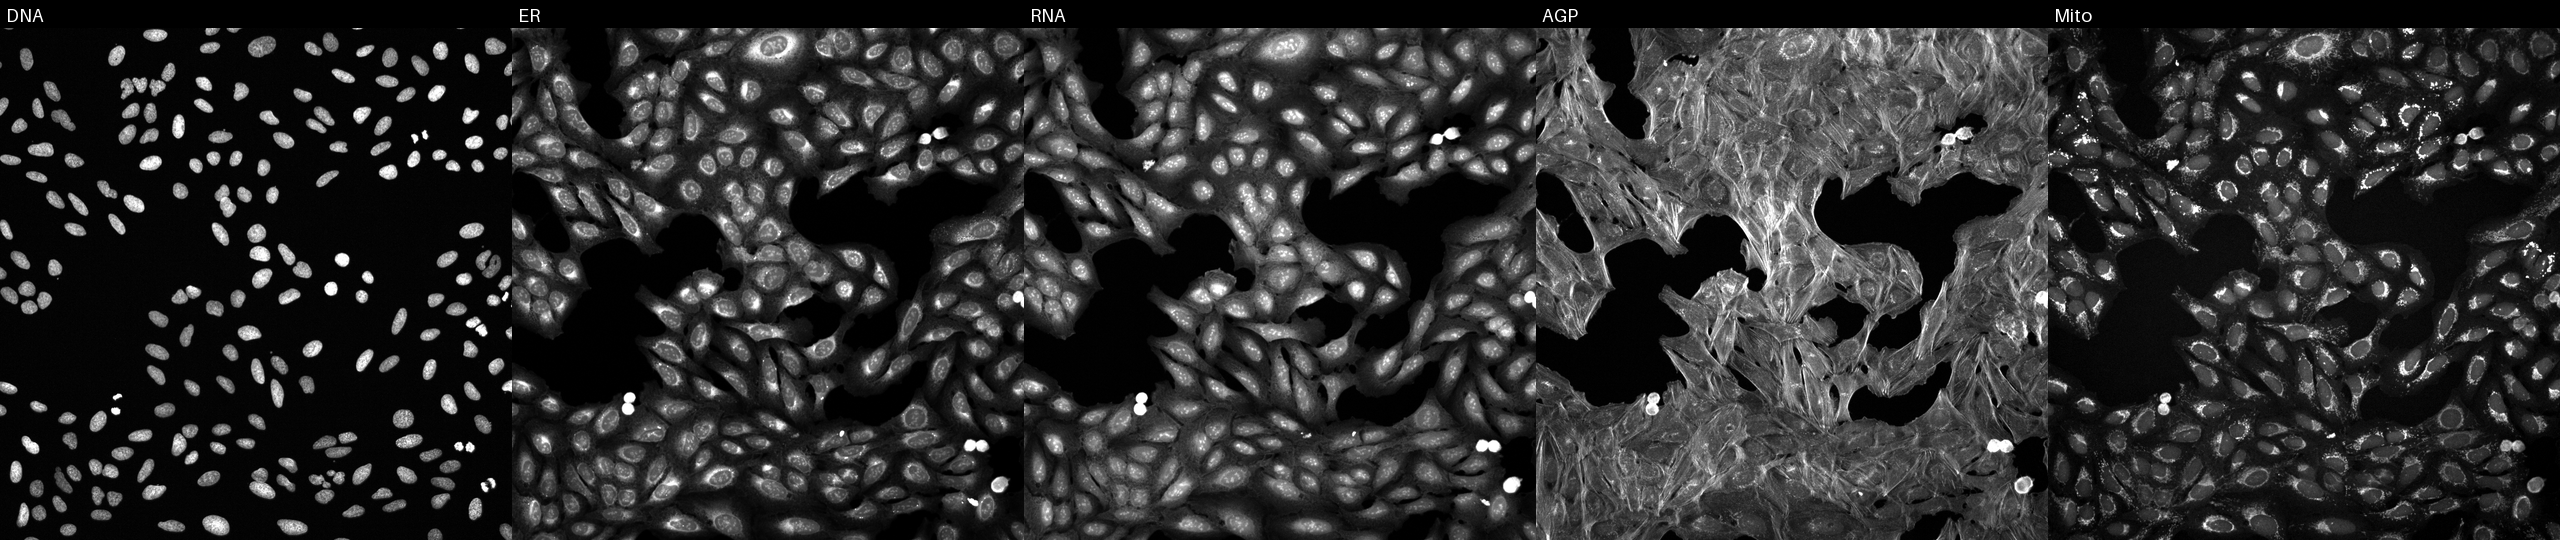
This image strip shows the five Cell Painting channels for a single field of U2OS cells treated with a small-molecule compound (JUMP id JCP2022_057260). Panels show, left to right, Hoechst 33342, concanavalin A, SYTO 14, phalloidin and WGA, MitoTracker.